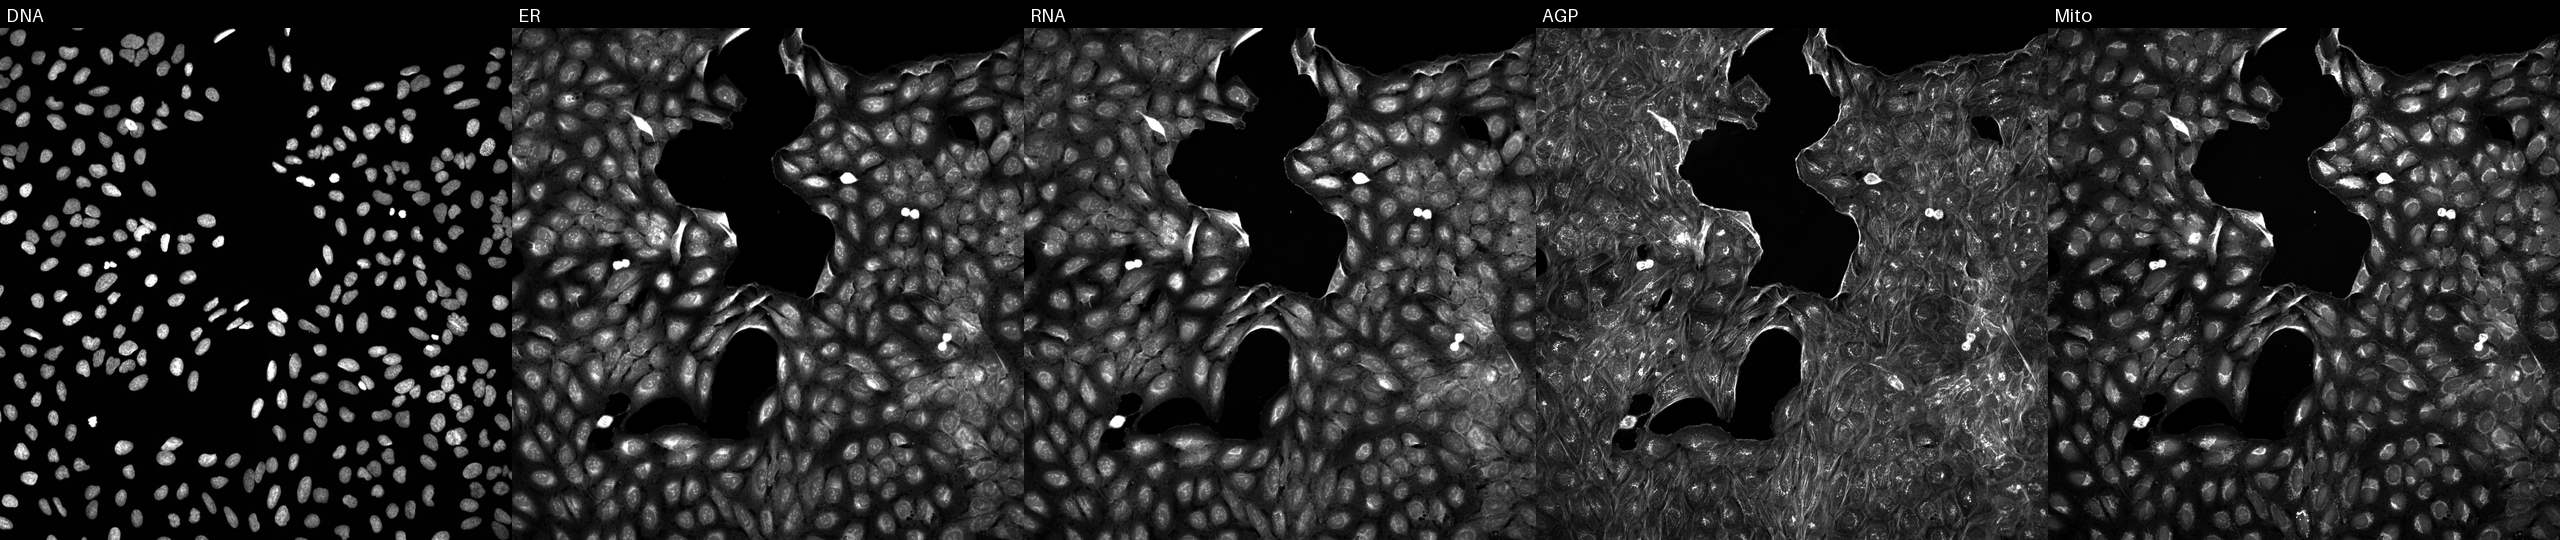
JUMP Cell Painting — COMPOUND plate. U2OS cells perturbed with a small-molecule compound (InChIKey BGQCBDDWWNMMGZ-UHFFFAOYSA-N) (JUMP id JCP2022_006217). Channels (left→right): DNA, ER, RNA, AGP, and Mito.